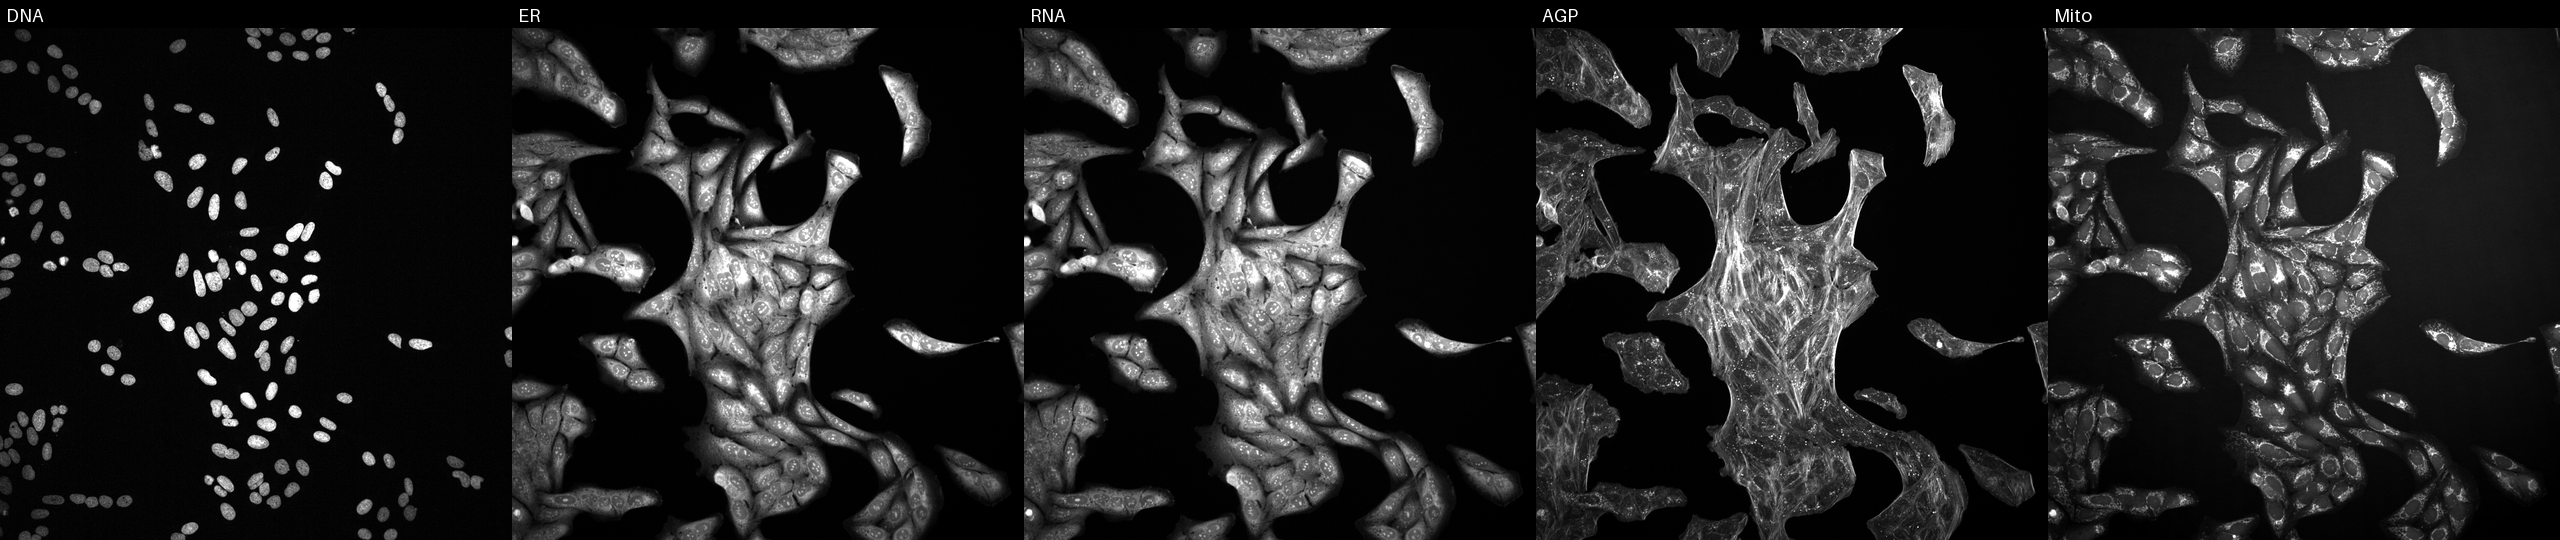
Five-channel Cell Painting image of U2OS cells exposed to a small-molecule compound. Channels (left→right): Hoechst 33342, concanavalin A, SYTO 14, phalloidin and WGA, MitoTracker.